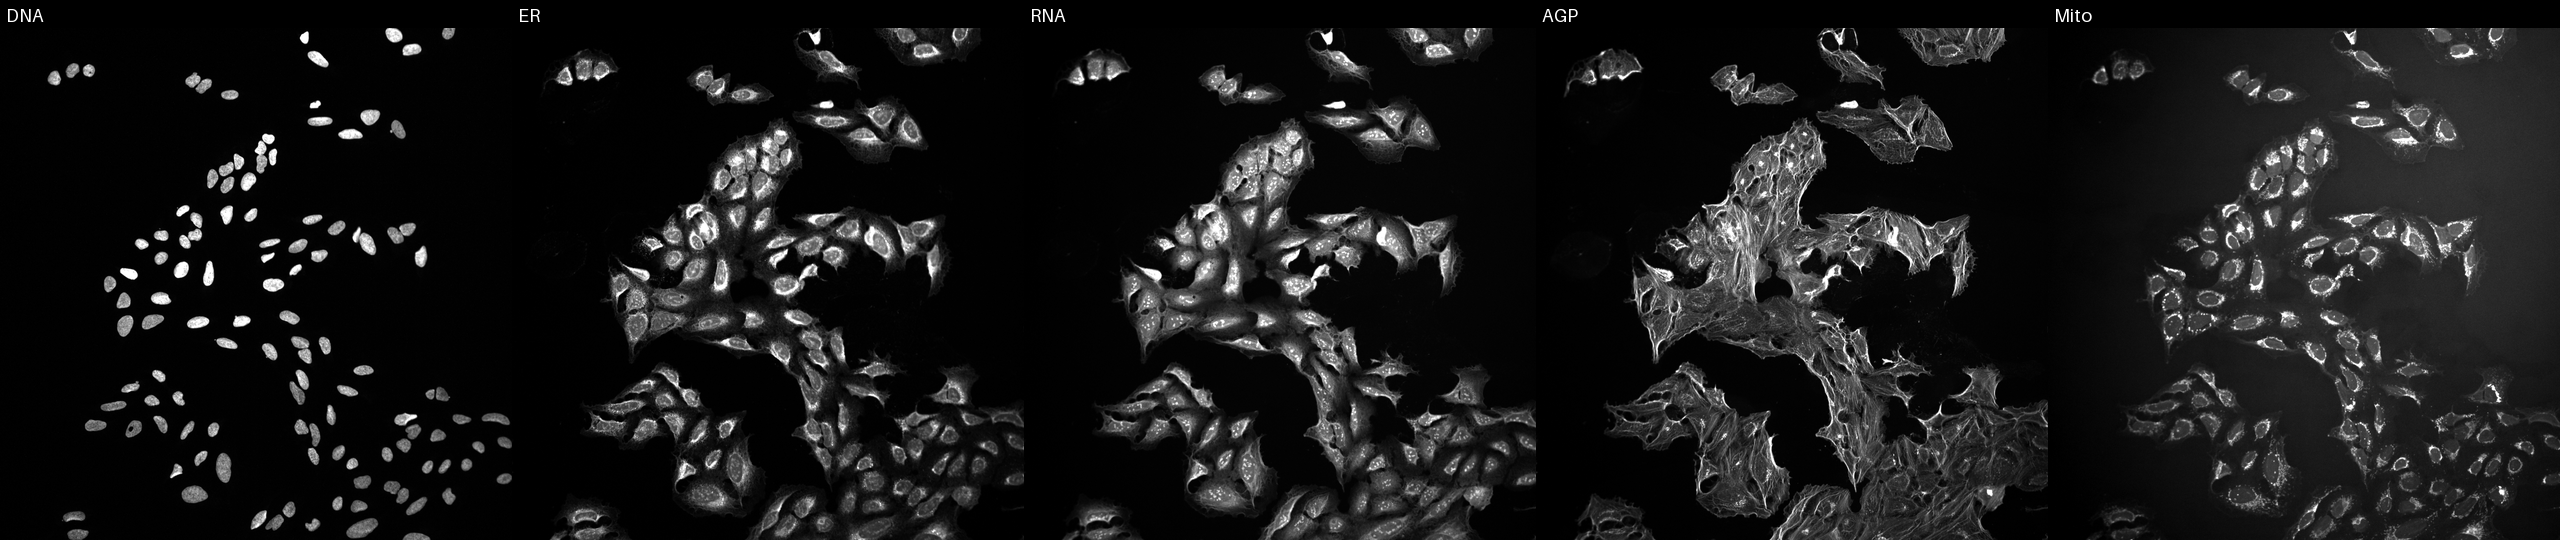
Five-channel Cell Painting image of U2OS cells treated with a small-molecule compound. Panels show, left to right, DNA, ER, RNA, AGP, and Mito.